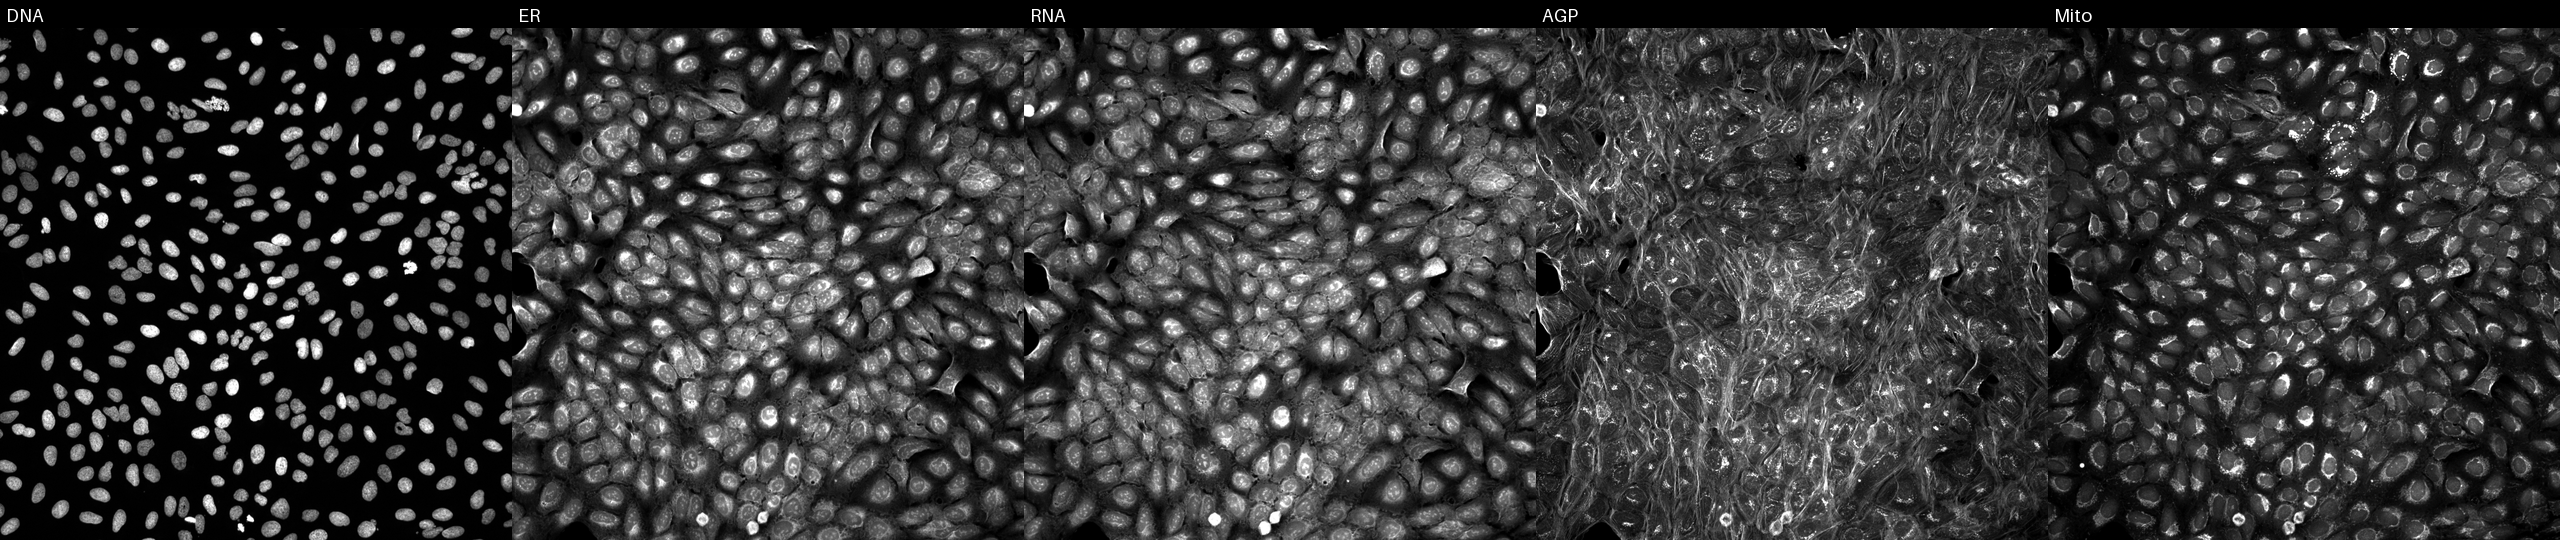
Panels show, left to right, Hoechst 33342, concanavalin A, SYTO 14, phalloidin and WGA, MitoTracker. U2OS osteosarcoma cells treated with DMSO vehicle only (negative control). Cell Painting assay, JUMP-CP dataset.